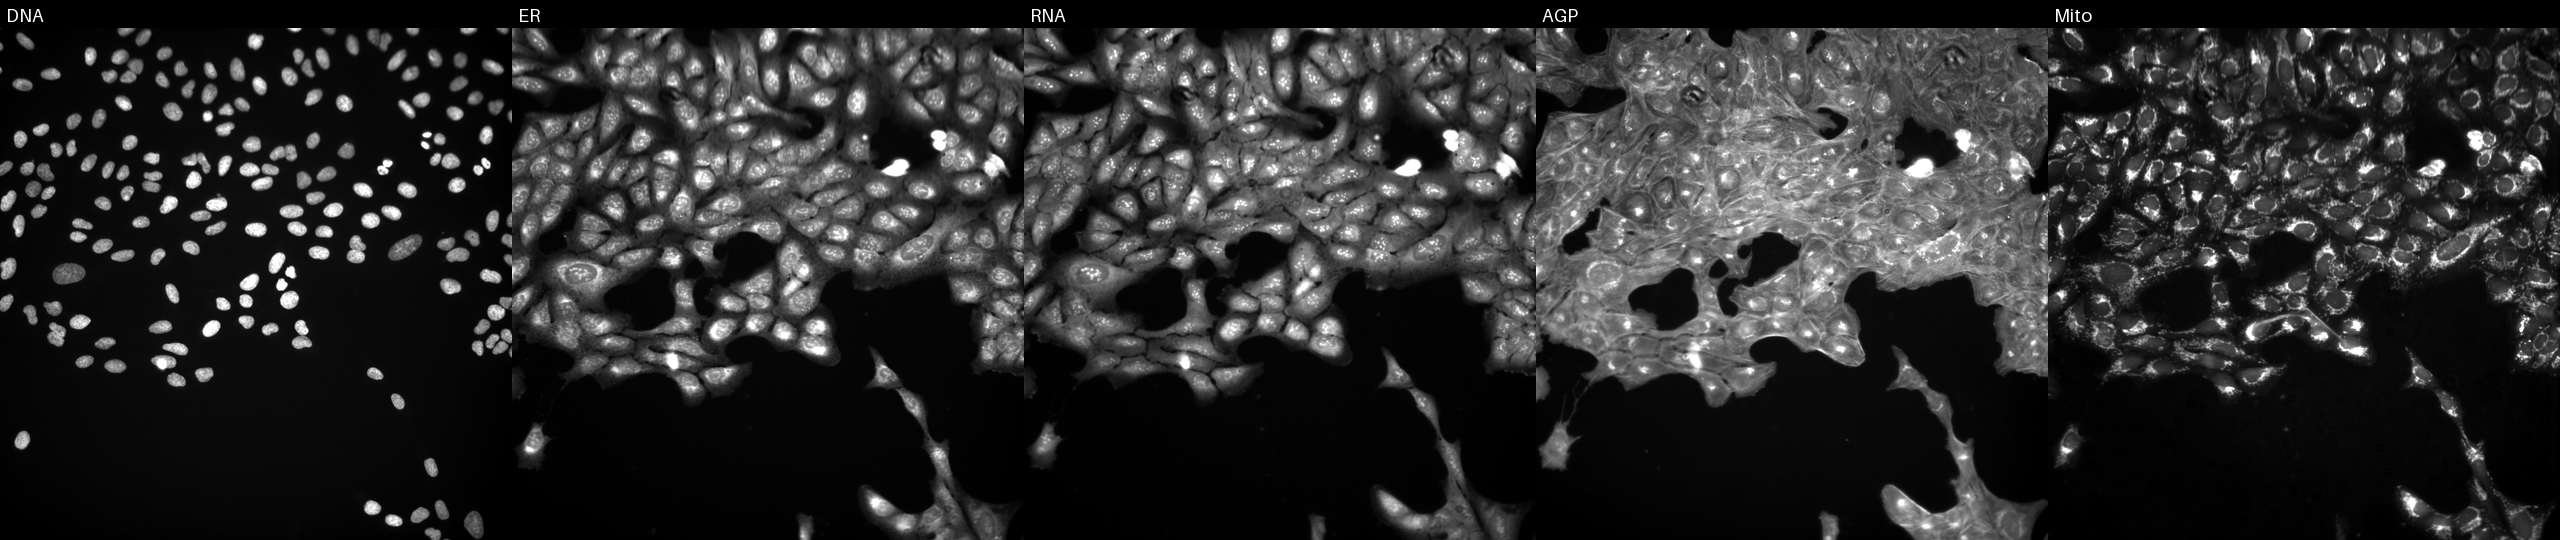
Five-channel Cell Painting image of U2OS cells treated with a small-molecule compound (InChIKey WLBUICQBNZXIDJ-UHFFFAOYSA-N). The five panels, left to right, show DNA, ER, RNA, AGP, and Mito.